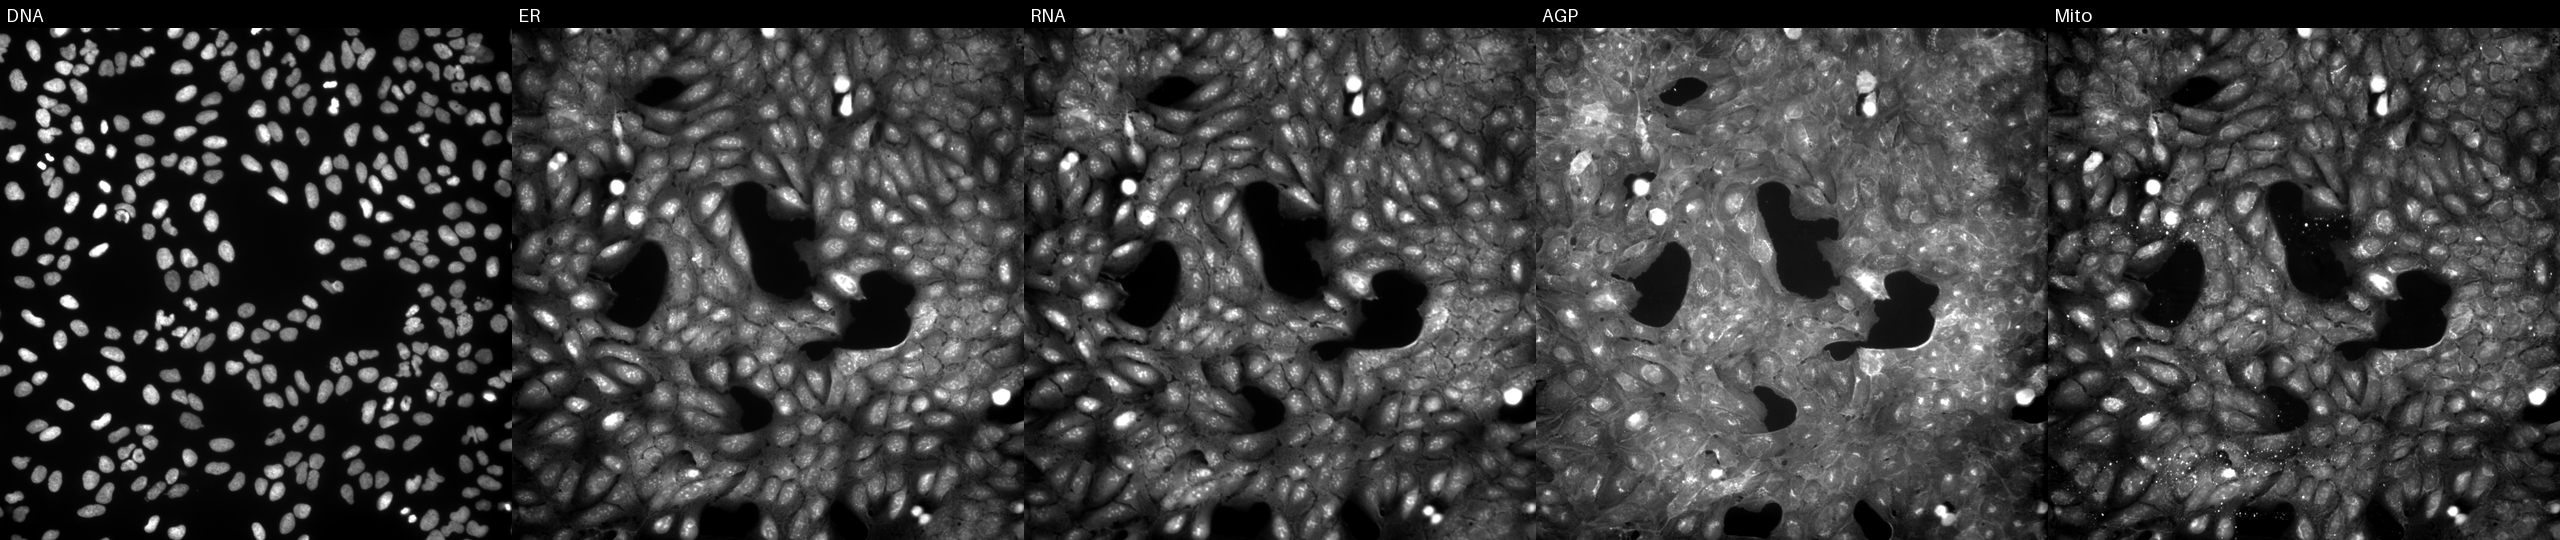
JUMP Cell Painting — COMPOUND plate. U2OS cells treated with a small-molecule compound (InChIKey VTVIDRCEJYXOGS-UHFFFAOYSA-N). Channels (left→right): DNA (nuclei); ER (endoplasmic reticulum); RNA (nucleoli and cytoplasmic RNA); AGP (actin cytoskeleton, Golgi, and plasma membrane); Mito (mitochondria).